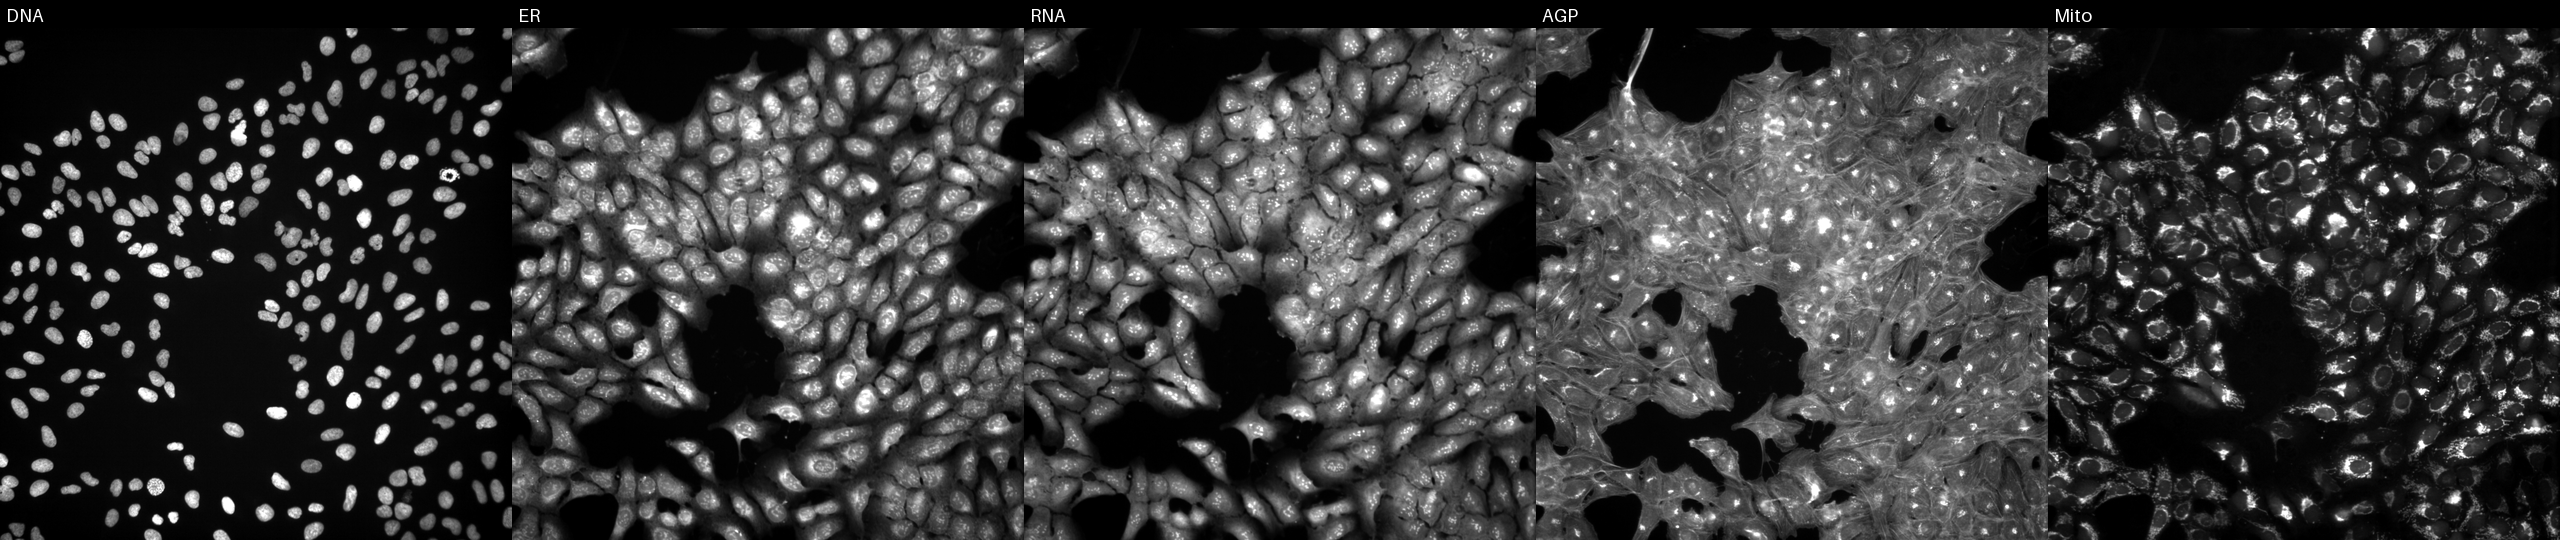
JUMP Cell Painting — TARGET2 plate. U2OS cells exposed to DMSO alone as a negative control (JUMP id JCP2022_033924). From left to right: DNA (nuclei); ER (endoplasmic reticulum); RNA (nucleoli and cytoplasmic RNA); AGP (actin cytoskeleton, Golgi, and plasma membrane); Mito (mitochondria).